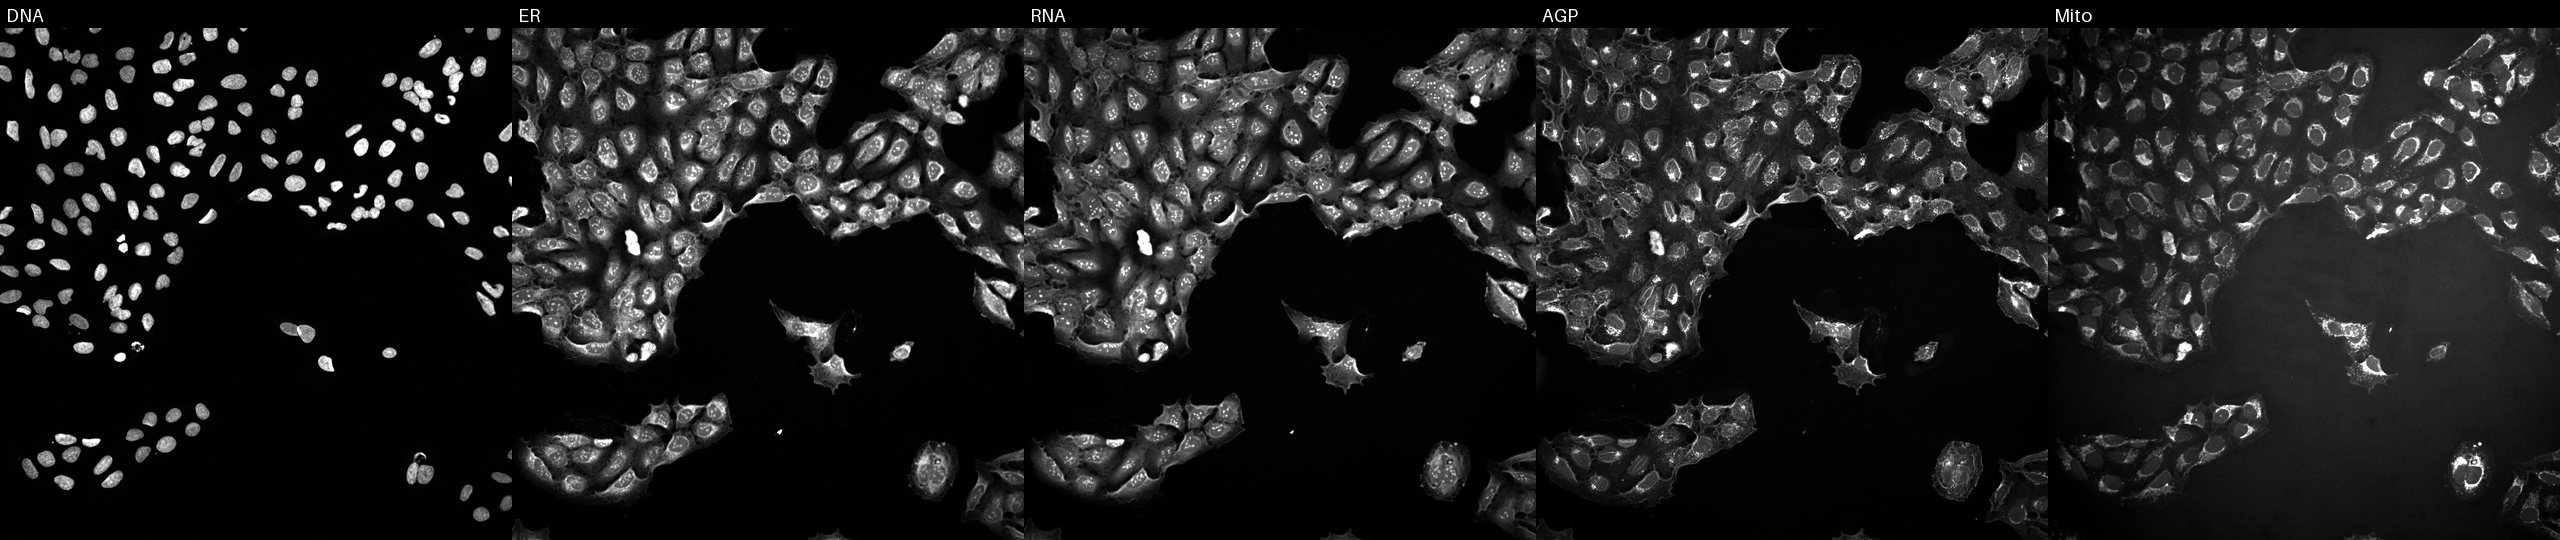
Five-channel Cell Painting image of U2OS cells treated with a small-molecule compound (InChIKey DTGLZDAWLRGWQN-UHFFFAOYSA-N) [SMILES: CC(=O)Oc1cc2c(s1)CCN(C(C(=O)C1CC1)c1ccccc1F)C2] (JUMP id JCP2022_018074). The five panels, left to right, show DNA, ER, RNA, AGP, and Mito.